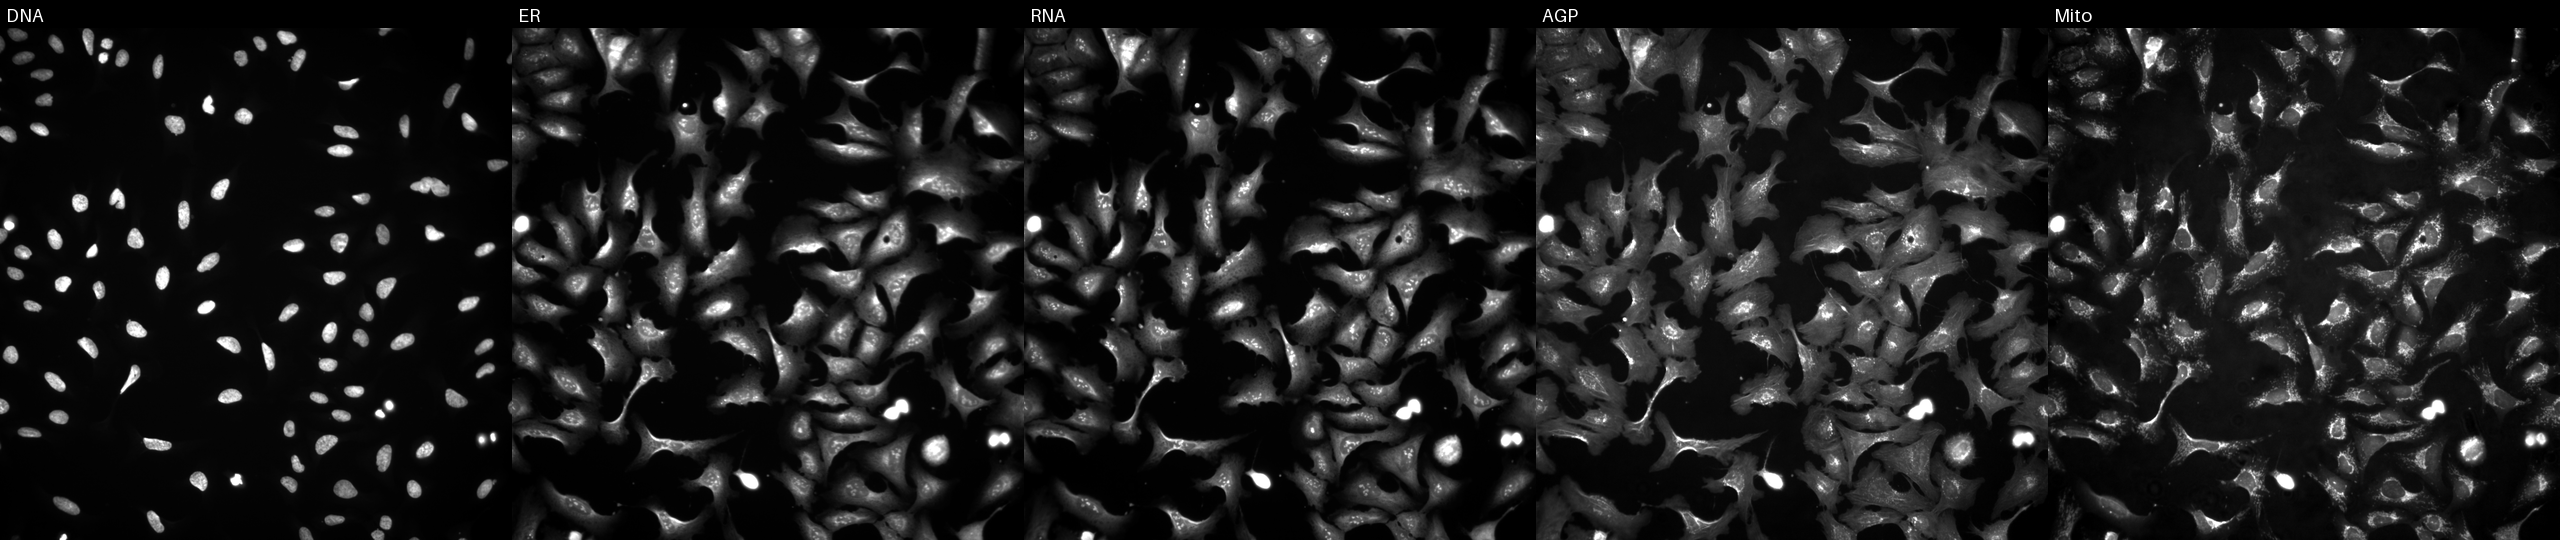
High-content fluorescence microscopy (Cell Painting). Cell line: U2OS. Perturbation: overexpressing PRCC via ORF transduction. The five panels, left to right, show DNA, ER, RNA, AGP, and Mito.